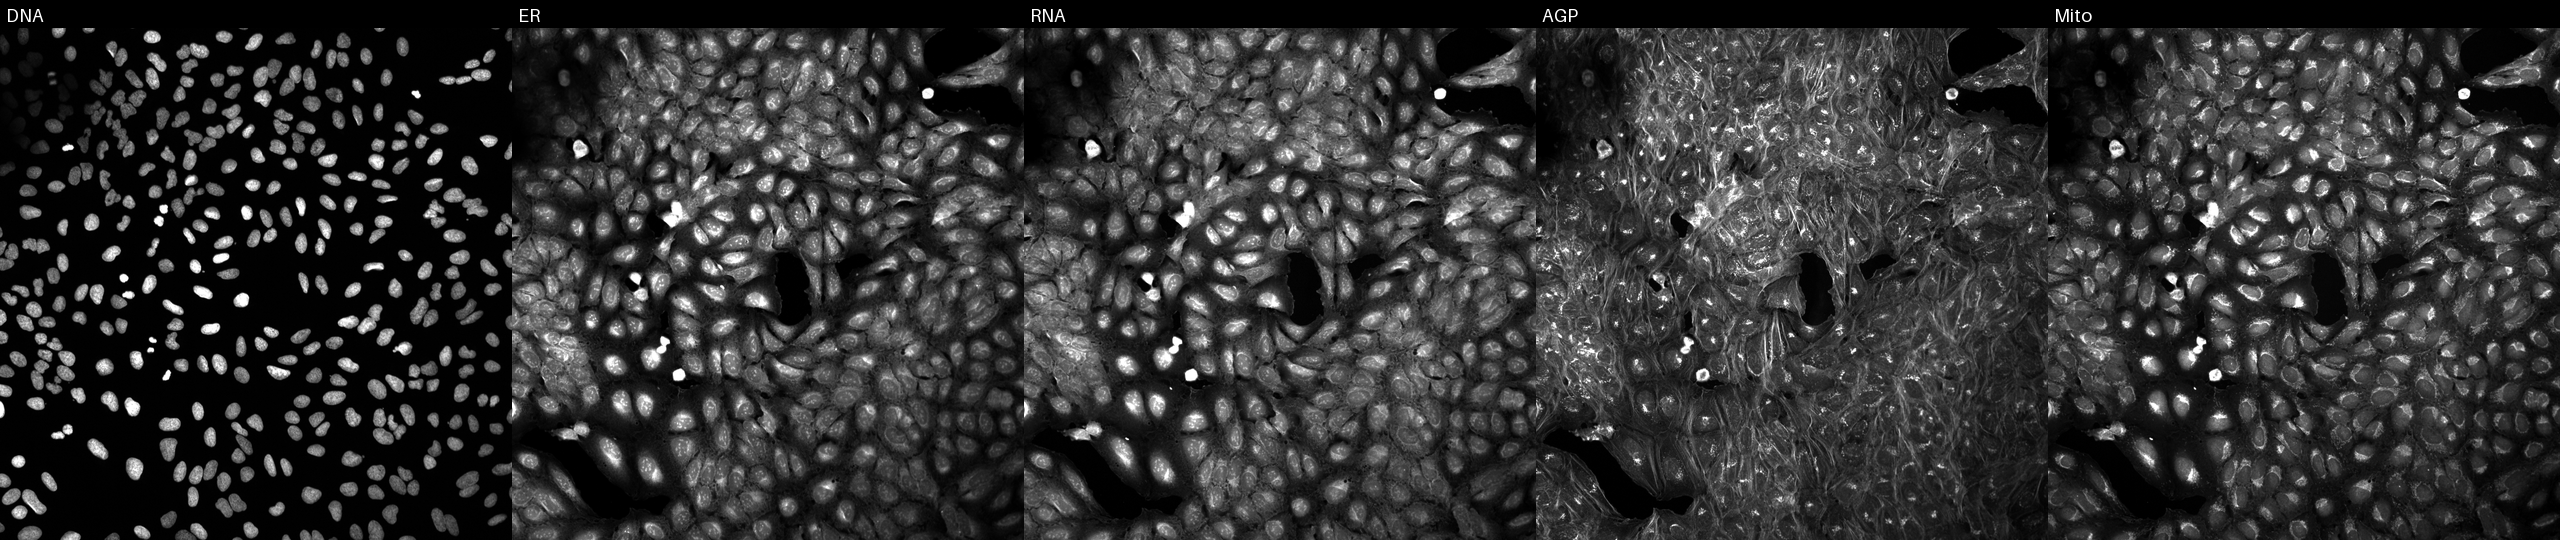
Five-channel Cell Painting image of U2OS cells treated with a small-molecule compound (InChIKey MQERSDNWTXTJBR-UHFFFAOYSA-N) (JUMP id JCP2022_055815). The five panels, left to right, show DNA (nuclei); ER (endoplasmic reticulum); RNA (nucleoli and cytoplasmic RNA); AGP (actin cytoskeleton, Golgi, and plasma membrane); Mito (mitochondria).